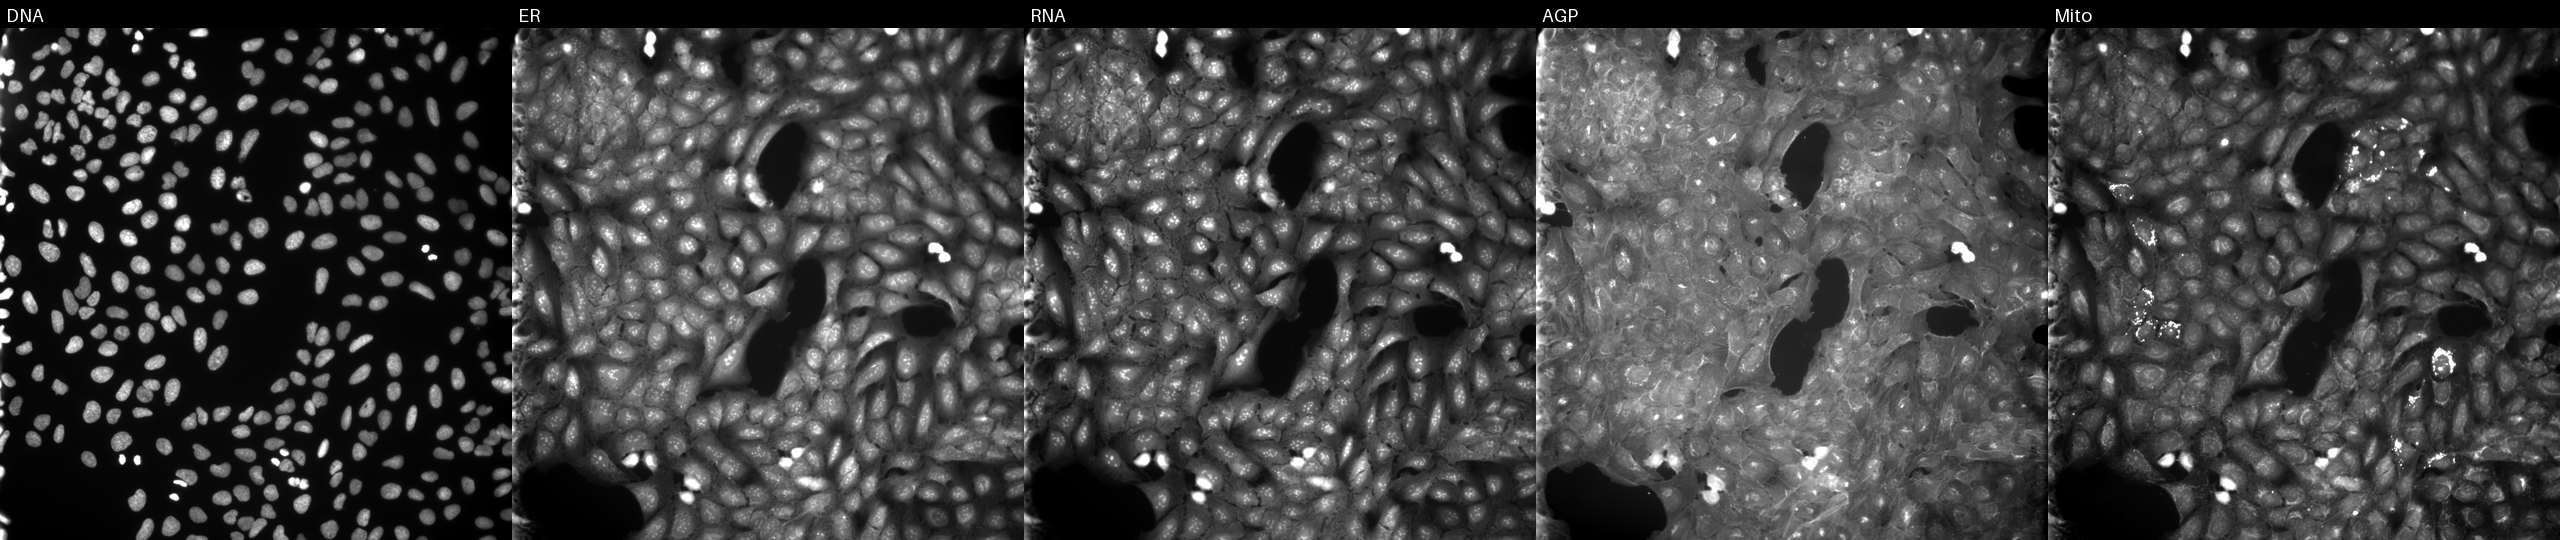
This image strip shows the five Cell Painting channels for a single field of U2OS cells treated with a small-molecule compound (InChIKey VXGMIARAVYDOLC-UHFFFAOYSA-N) [SMILES: O=c1c2ccccc2nc2c3ccccc3c(=NCc3ccco3)[nH]n12]. The five panels, left to right, show Hoechst 33342, concanavalin A, SYTO 14, phalloidin and WGA, MitoTracker. Source 9, plate GR00003381, well R10.